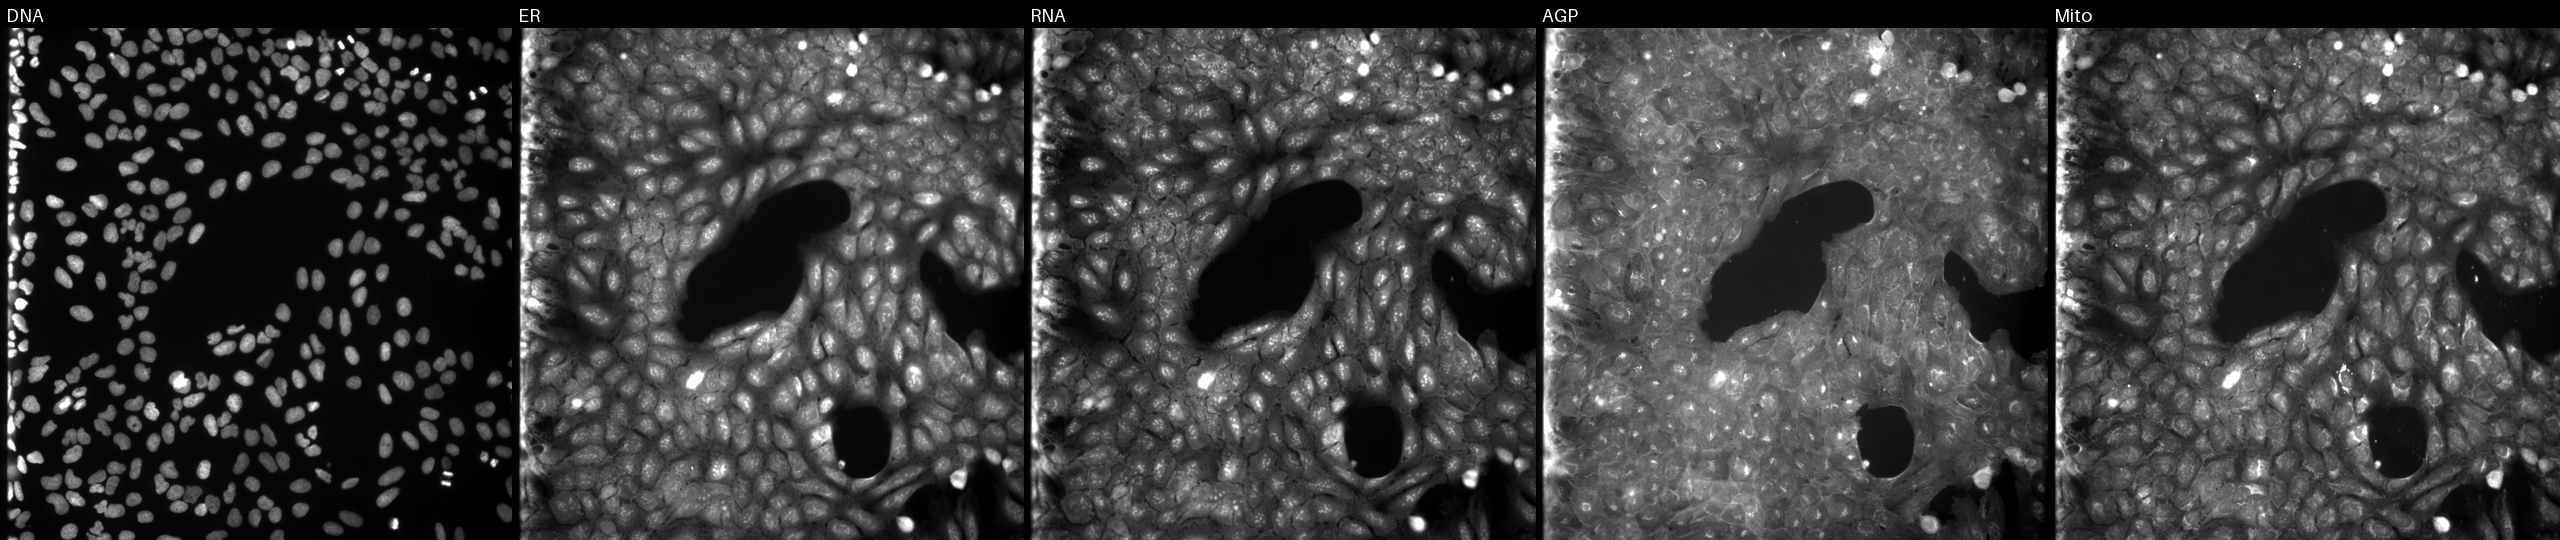
This image strip shows the five Cell Painting channels for a single field of U2OS cells perturbed with a small-molecule compound (InChIKey YCQZHVQNWCXIED-UHFFFAOYSA-N). Channels (left→right): DNA (nuclei); ER (endoplasmic reticulum); RNA (nucleoli and cytoplasmic RNA); AGP (actin cytoskeleton, Golgi, and plasma membrane); Mito (mitochondria).